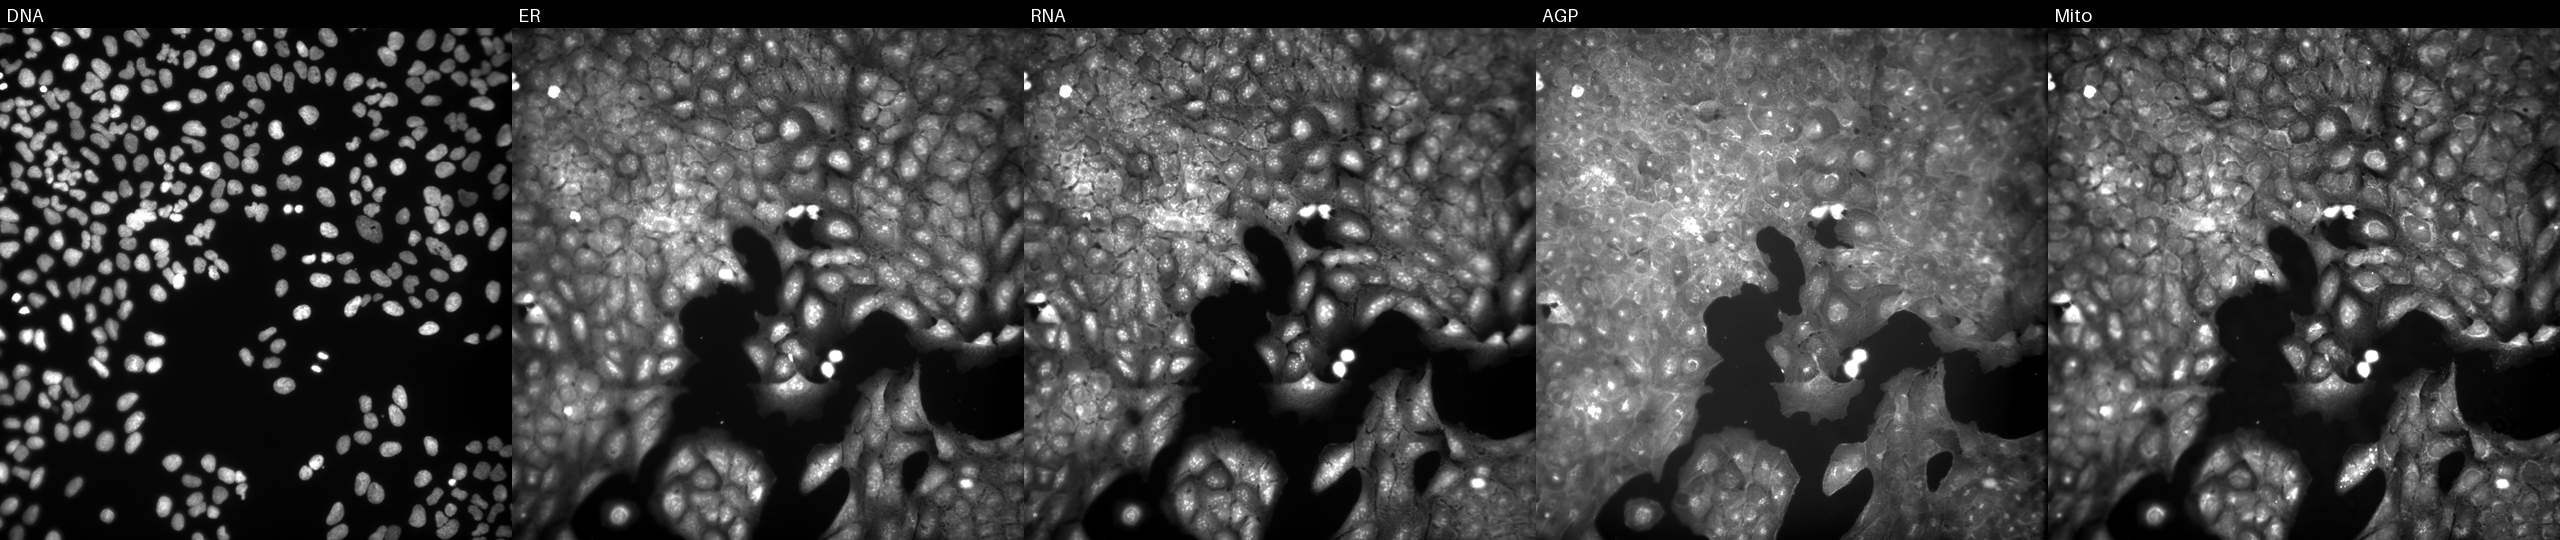
Five-channel Cell Painting image of U2OS cells exposed to DMSO alone as a negative control. Channels (left→right): DNA, ER, RNA, AGP, and Mito. Source 9, plate GR00003382, well G47.